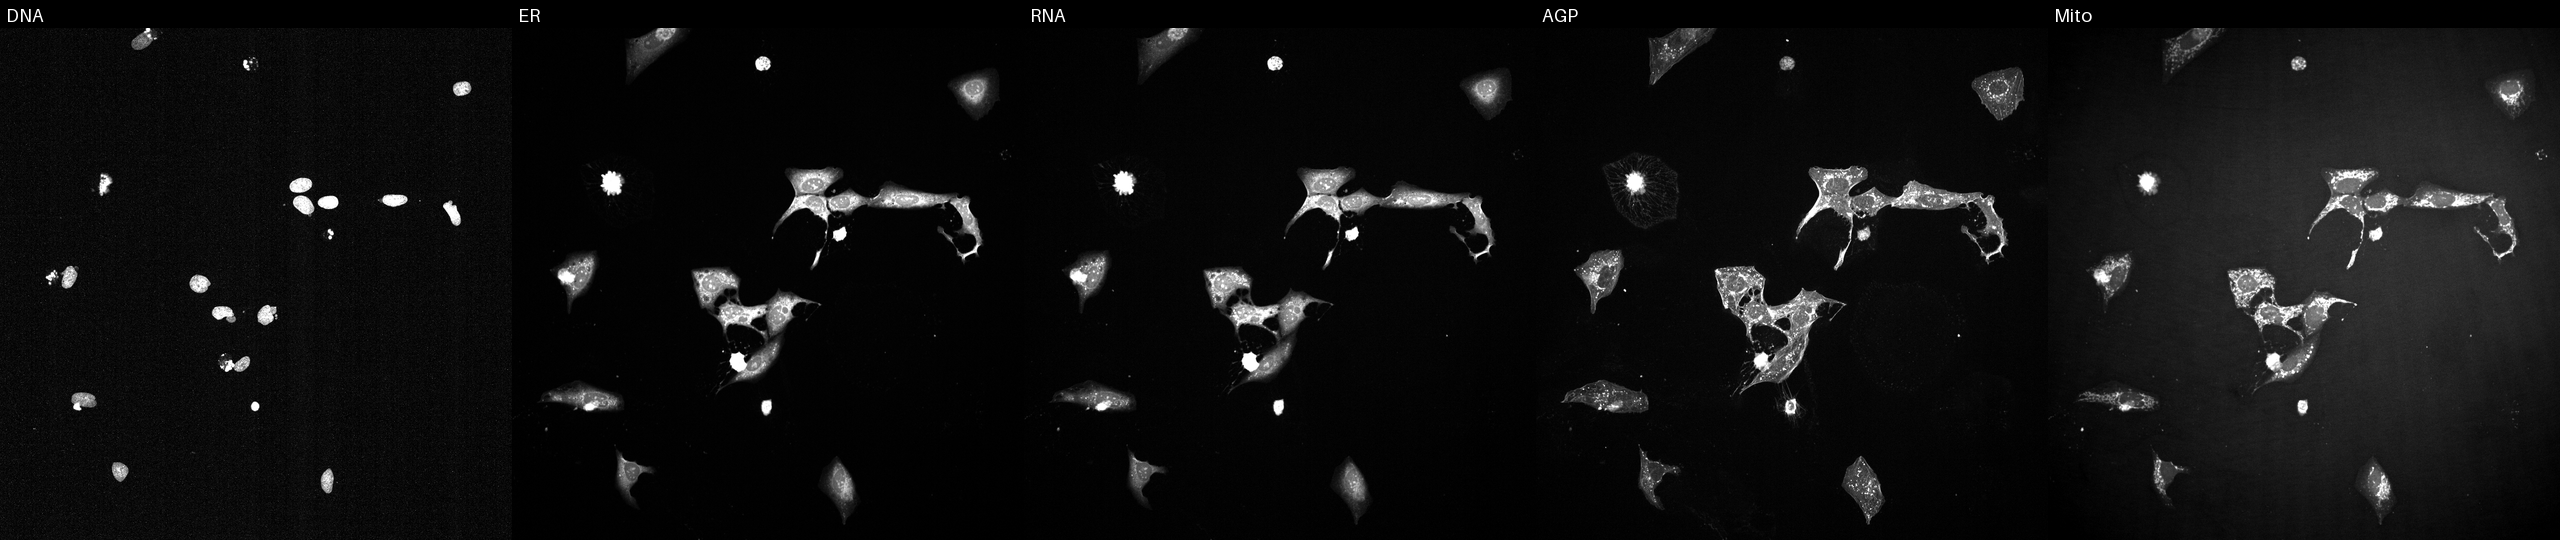
Panels show, left to right, DNA, ER, RNA, AGP, and Mito. U2OS osteosarcoma cells perturbed with a small-molecule compound (InChIKey MJSHVHLADKXCML-UHFFFAOYSA-N) (JUMP id JCP2022_054601). Cell Painting assay, JUMP-CP dataset. Source 2, plate 1053599503, well C11.